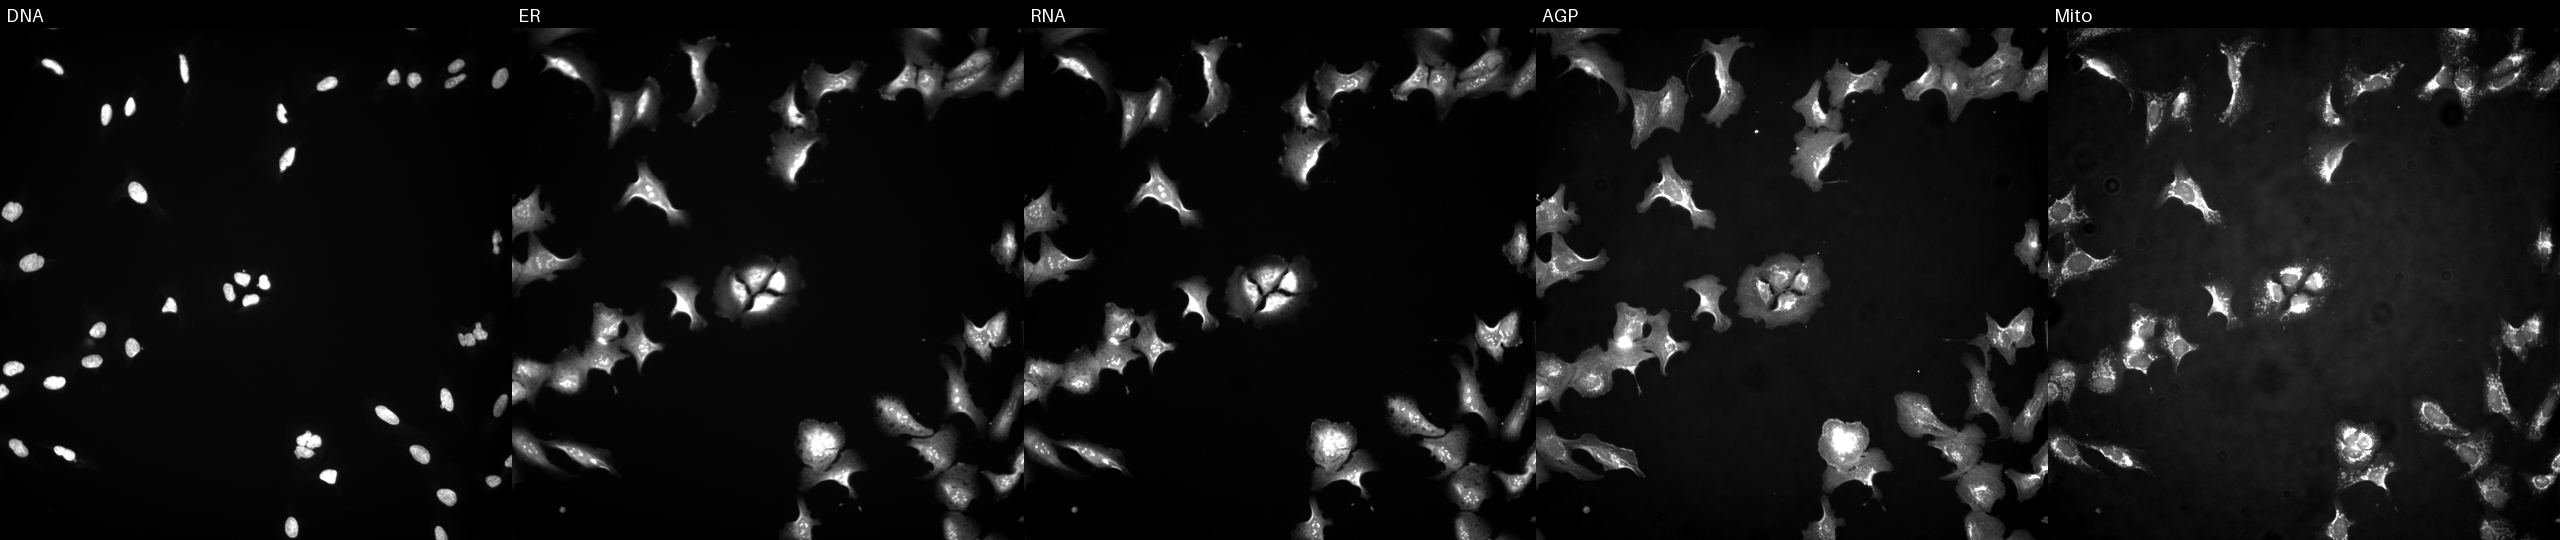
U2OS cells, Cell Painting assay, transduced with an ORF construct for MORF4L1 (JUMP id JCP2022_914715). From left to right: Hoechst 33342, concanavalin A, SYTO 14, phalloidin and WGA, MitoTracker. Each panel is percentile-stretched 16-bit fluorescence.